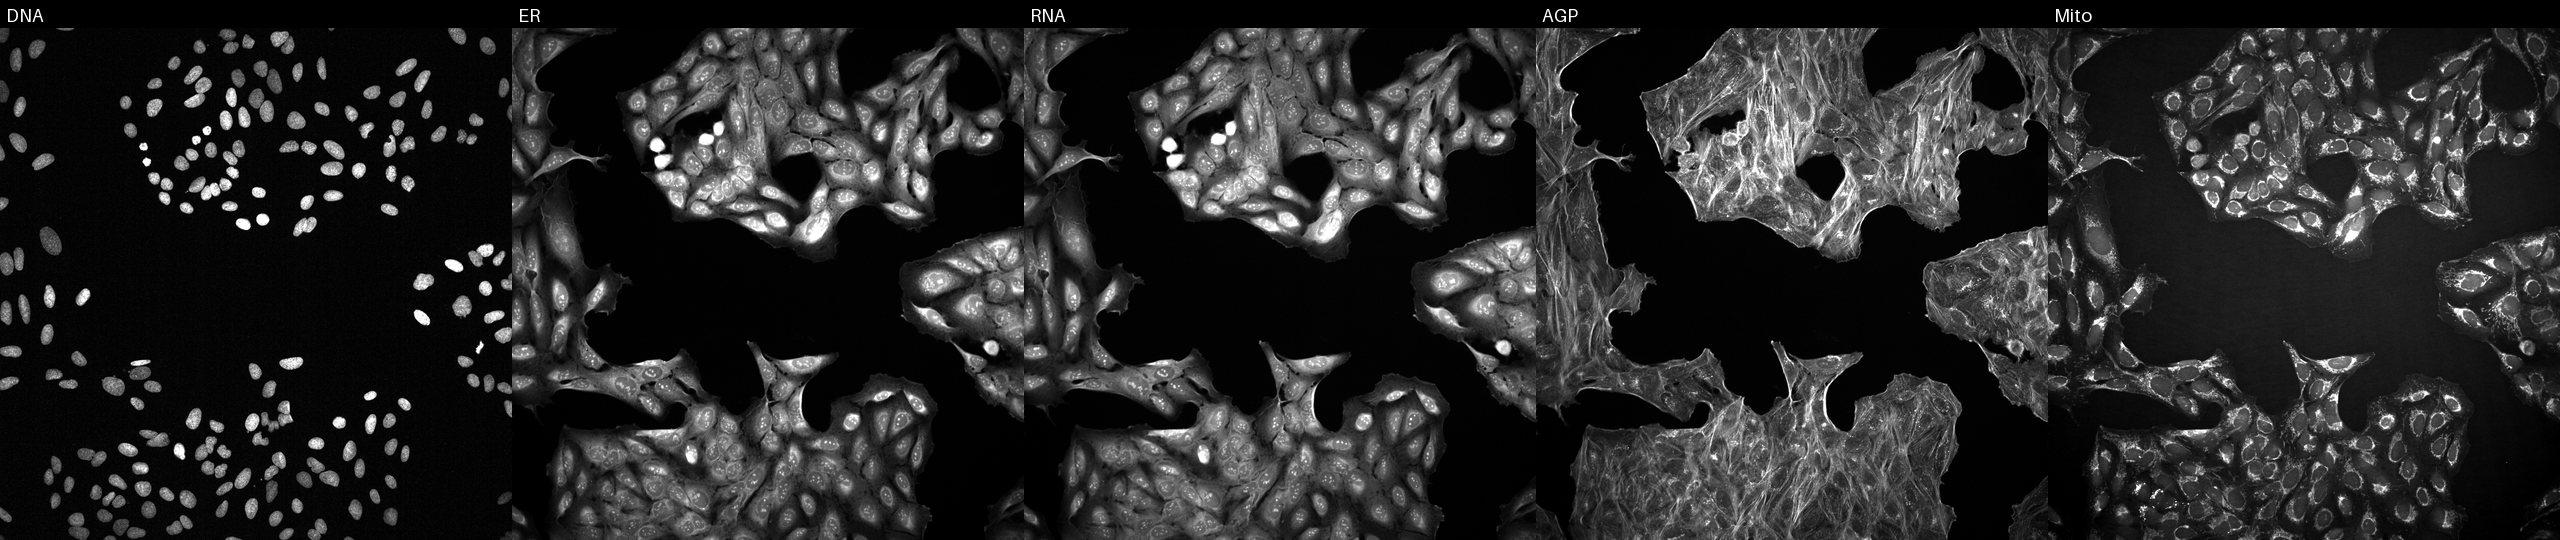
Panels show, left to right, Hoechst 33342, concanavalin A, SYTO 14, phalloidin and WGA, MitoTracker. U2OS osteosarcoma cells exposed to the positive-control compound dexamethasone. Cell Painting assay, JUMP-CP dataset.